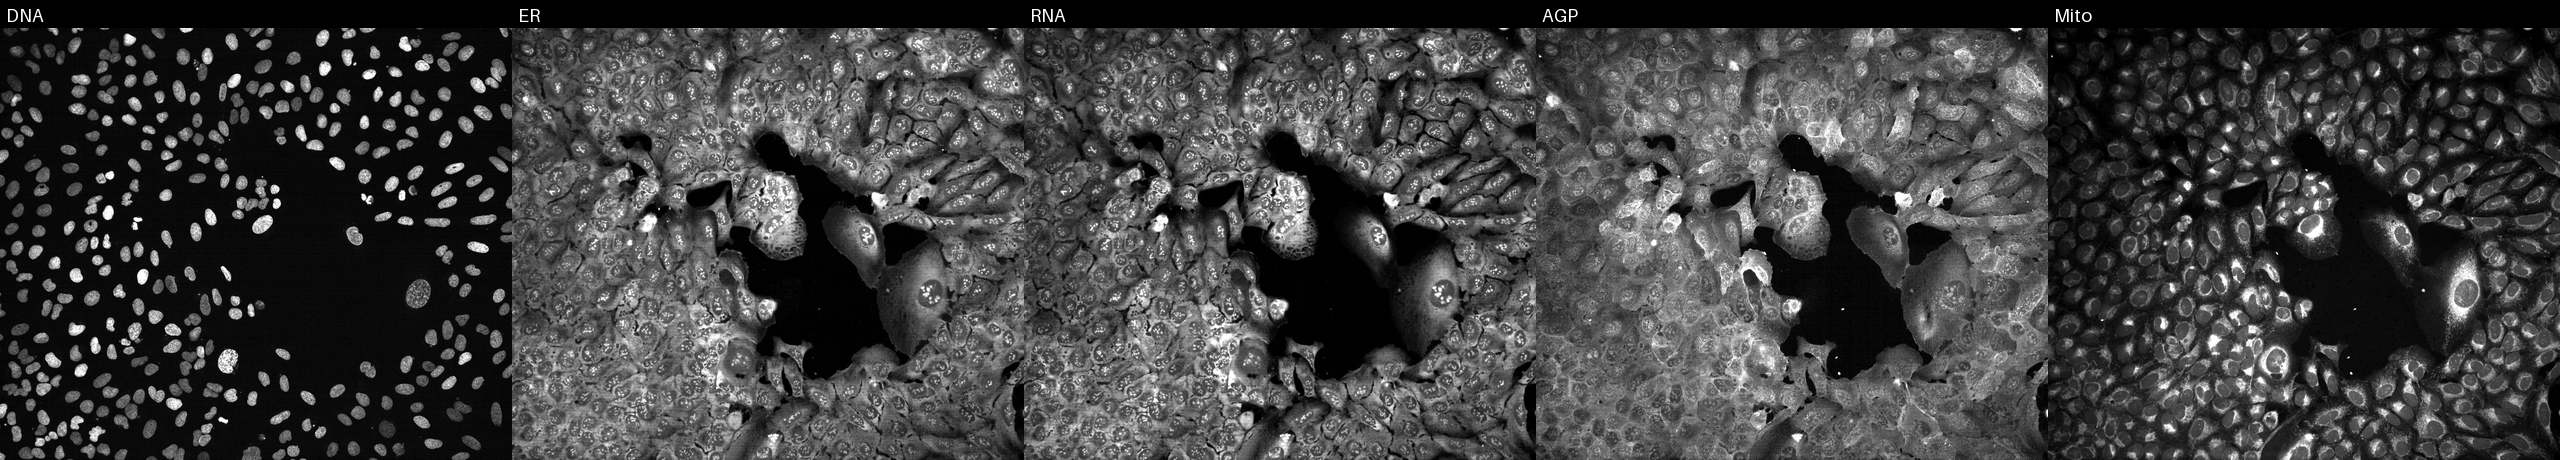
This image strip shows the five Cell Painting channels for a single field of U2OS cells with GALC knocked out by CRISPR (JUMP id JCP2022_802579). From left to right: Hoechst 33342, concanavalin A, SYTO 14, phalloidin and WGA, MitoTracker.